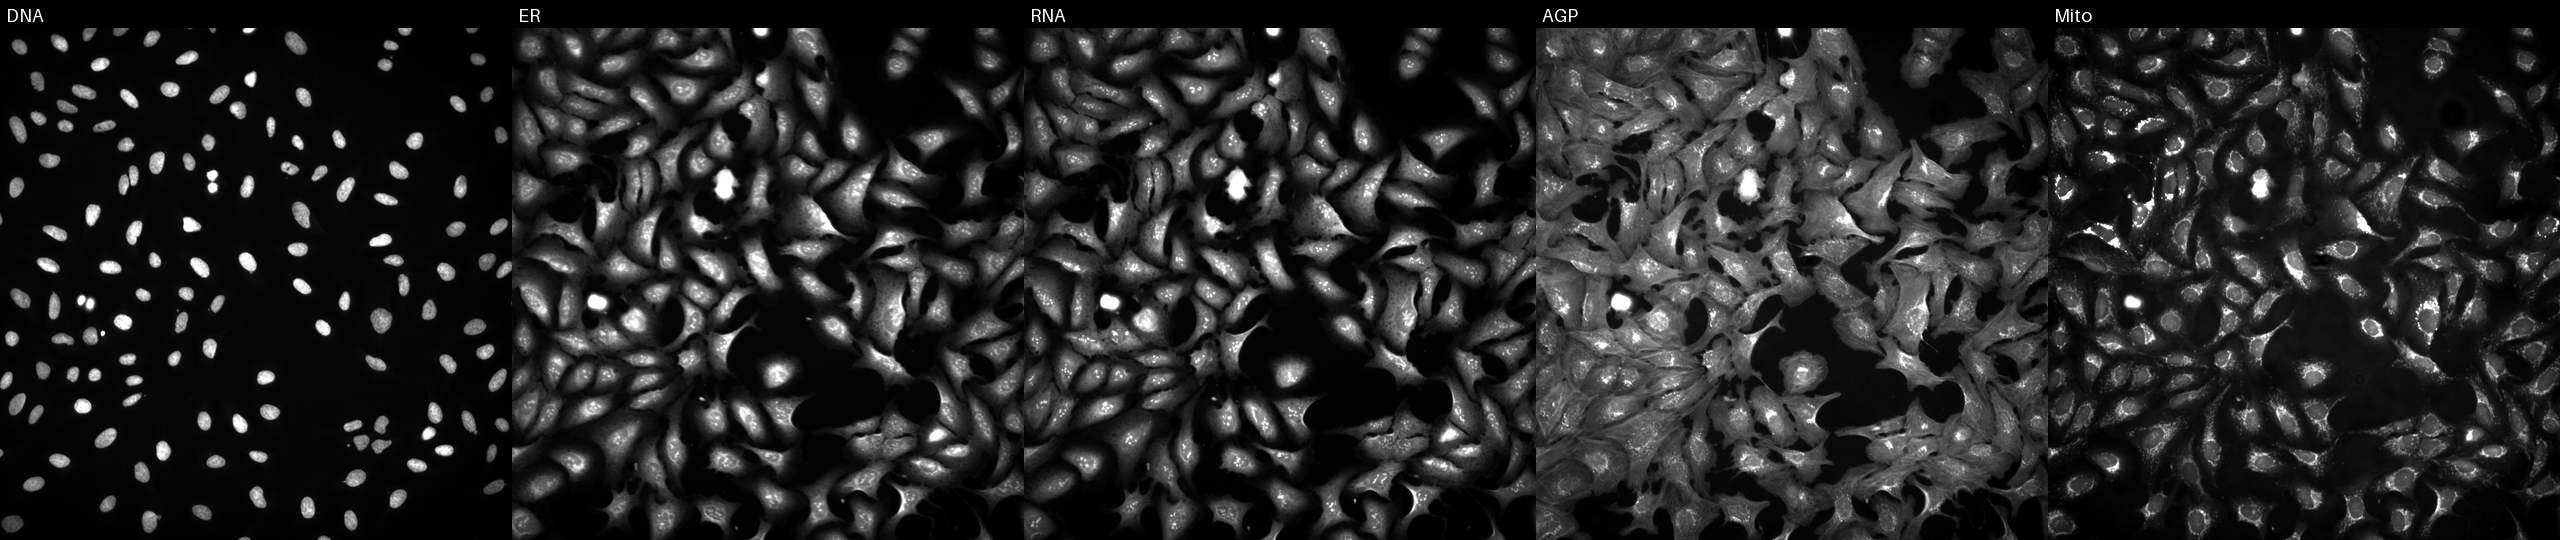
High-content fluorescence microscopy (Cell Painting). Cell line: U2OS. Perturbation: transduced with an ORF construct for GRK2. The five panels, left to right, show DNA, ER, RNA, AGP, and Mito. Source 4, plate BR00123945, well F09.